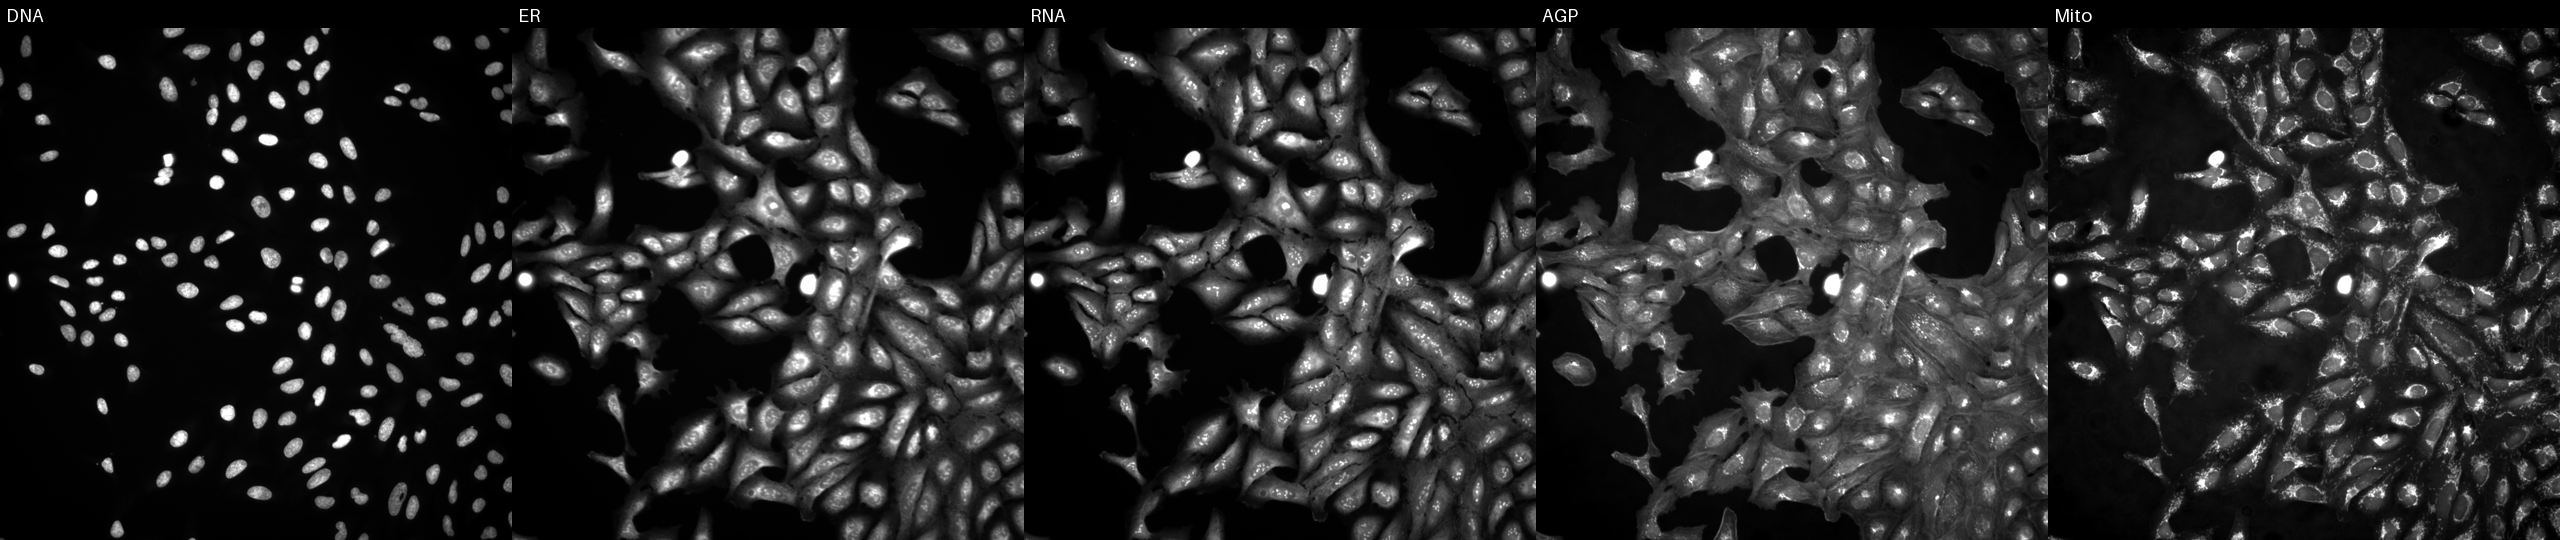
JUMP Cell Painting — ORF plate. U2OS cells in an empty control well (no perturbation) (JUMP id JCP2022_999999). Panels show, left to right, Hoechst 33342, concanavalin A, SYTO 14, phalloidin and WGA, MitoTracker. Source 4, plate BR00124793, well L10.